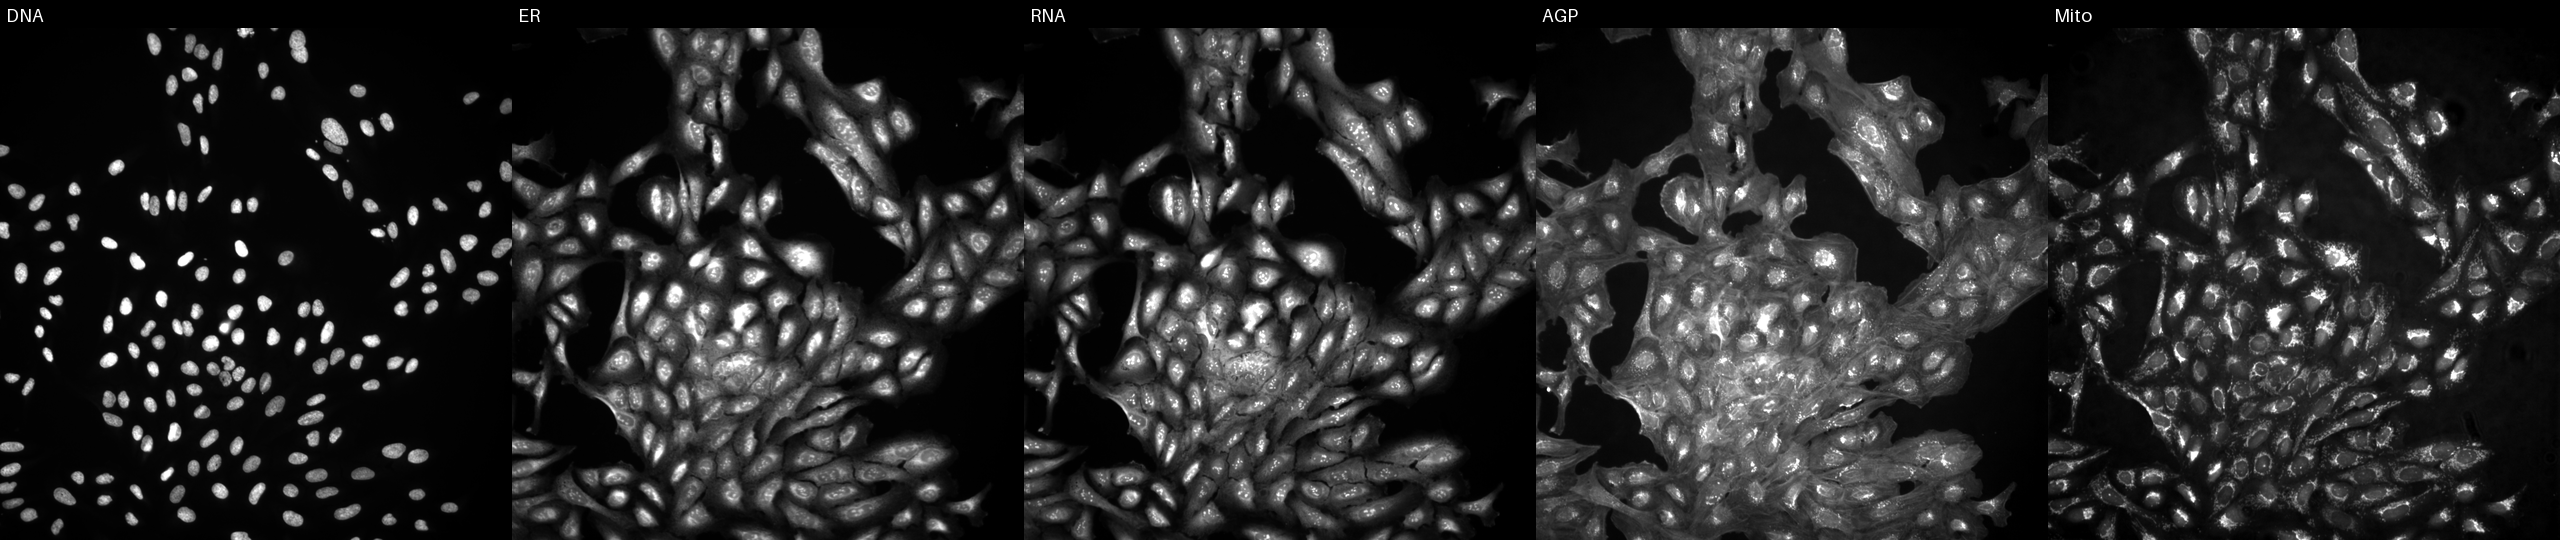
Five-channel Cell Painting image of U2OS cells in an empty control well (no perturbation) (JUMP id JCP2022_999999). Panels show, left to right, DNA, ER, RNA, AGP, and Mito.